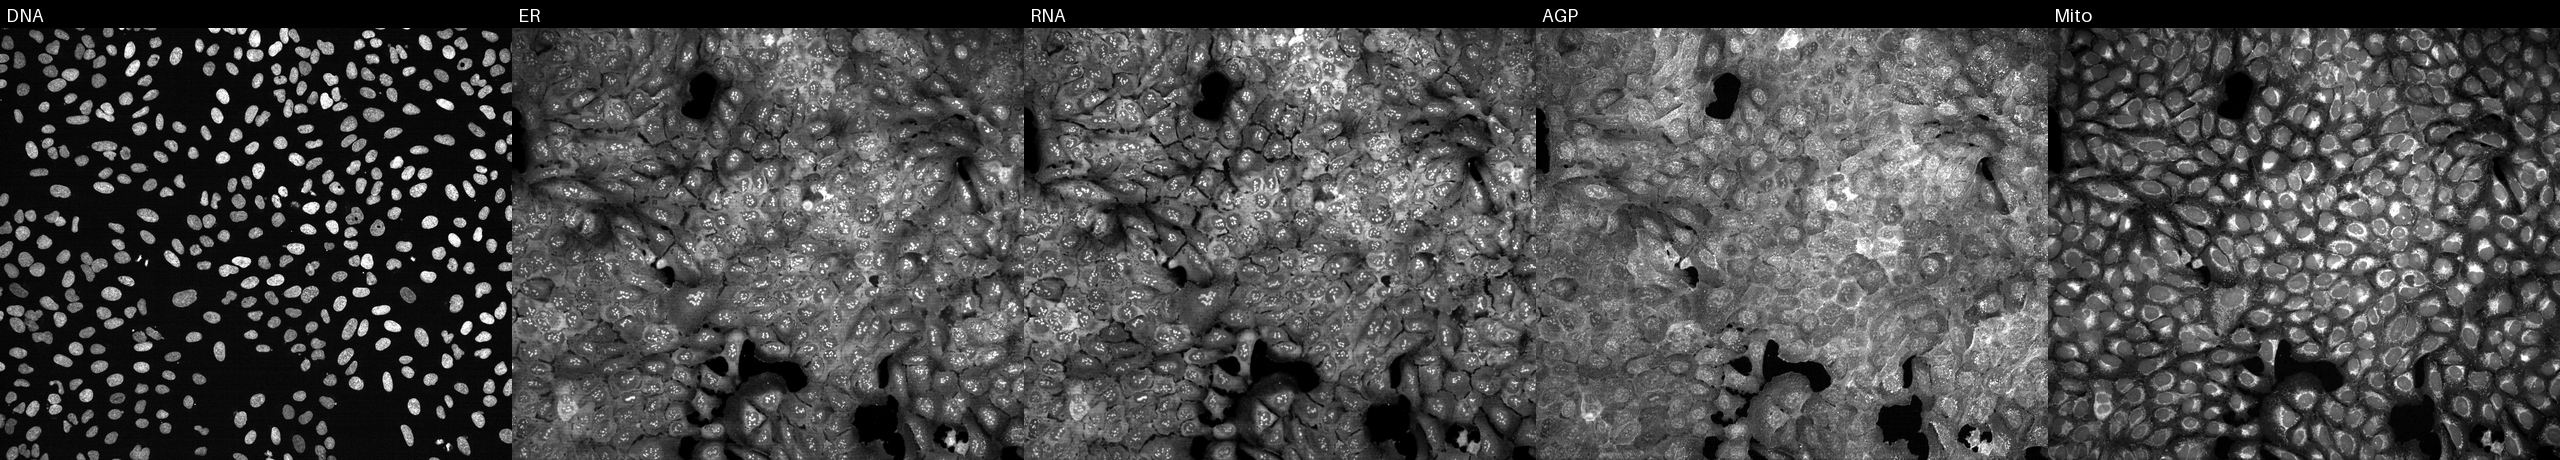
This image strip shows the five Cell Painting channels for a single field of U2OS cells CRISPR-edited to disrupt MAD2L2. Panels show, left to right, DNA (nuclei); ER (endoplasmic reticulum); RNA (nucleoli and cytoplasmic RNA); AGP (actin cytoskeleton, Golgi, and plasma membrane); Mito (mitochondria).